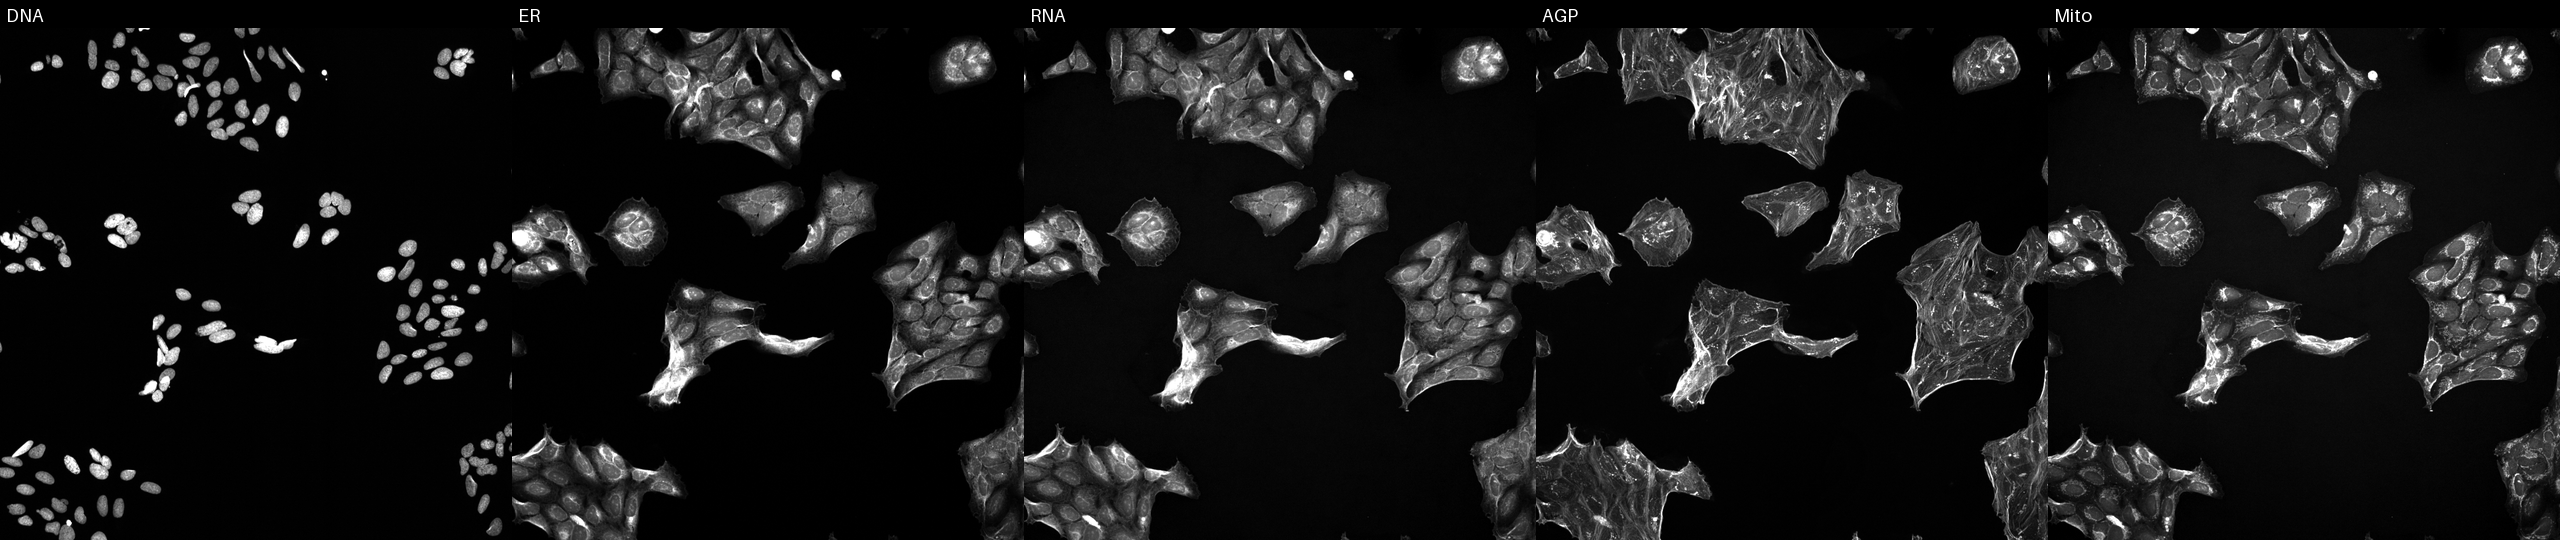
JUMP Cell Painting — TARGET2 plate. U2OS cells treated with a small-molecule compound (InChIKey ZWVZORIKUNOTCS-UHFFFAOYSA-N). Panels show, left to right, DNA, ER, RNA, AGP, and Mito.